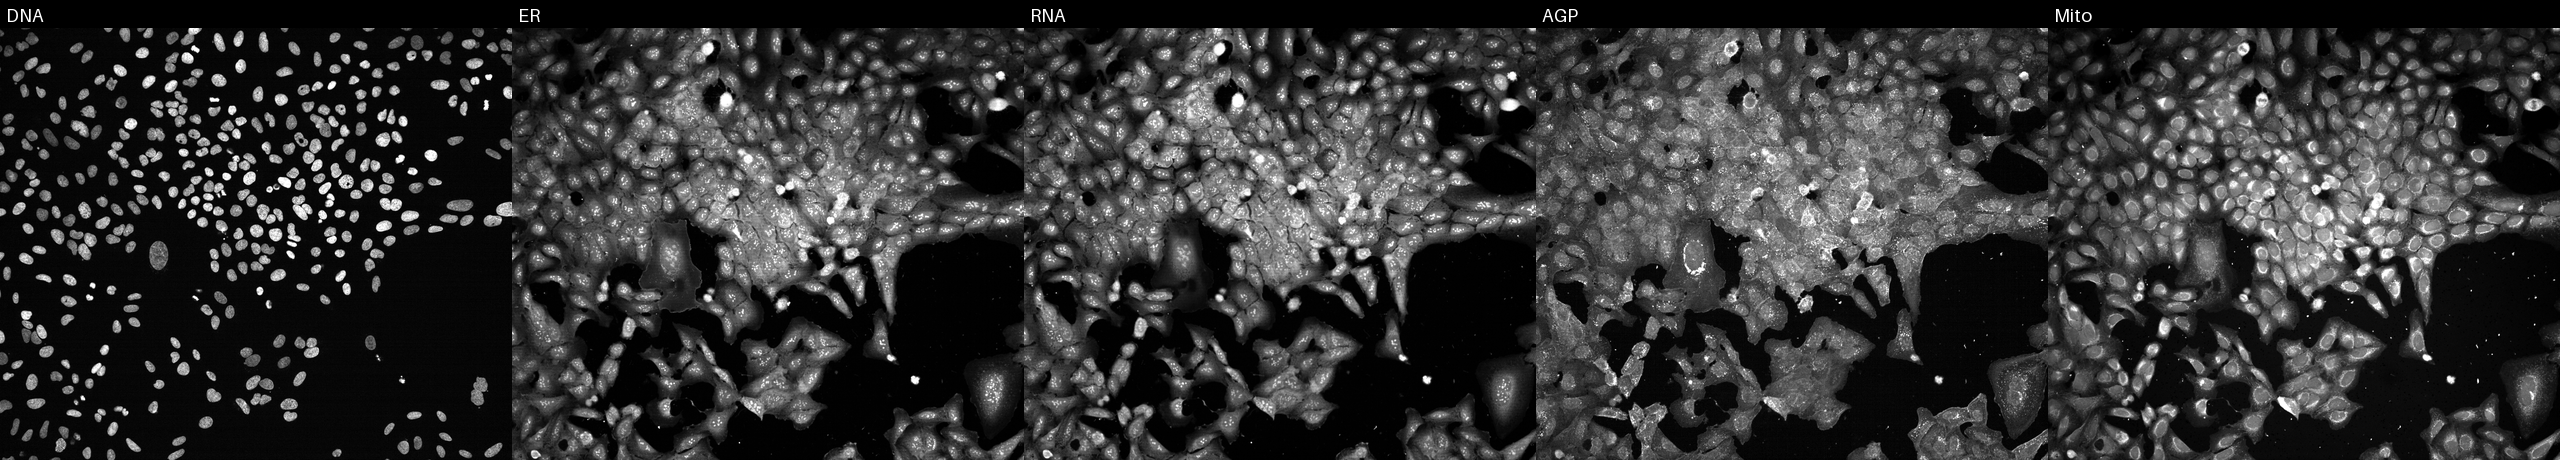
Panels show, left to right, DNA, ER, RNA, AGP, and Mito. U2OS osteosarcoma cells with ATP2A2 knocked out by CRISPR (JUMP id JCP2022_800710). Cell Painting assay, JUMP-CP dataset.